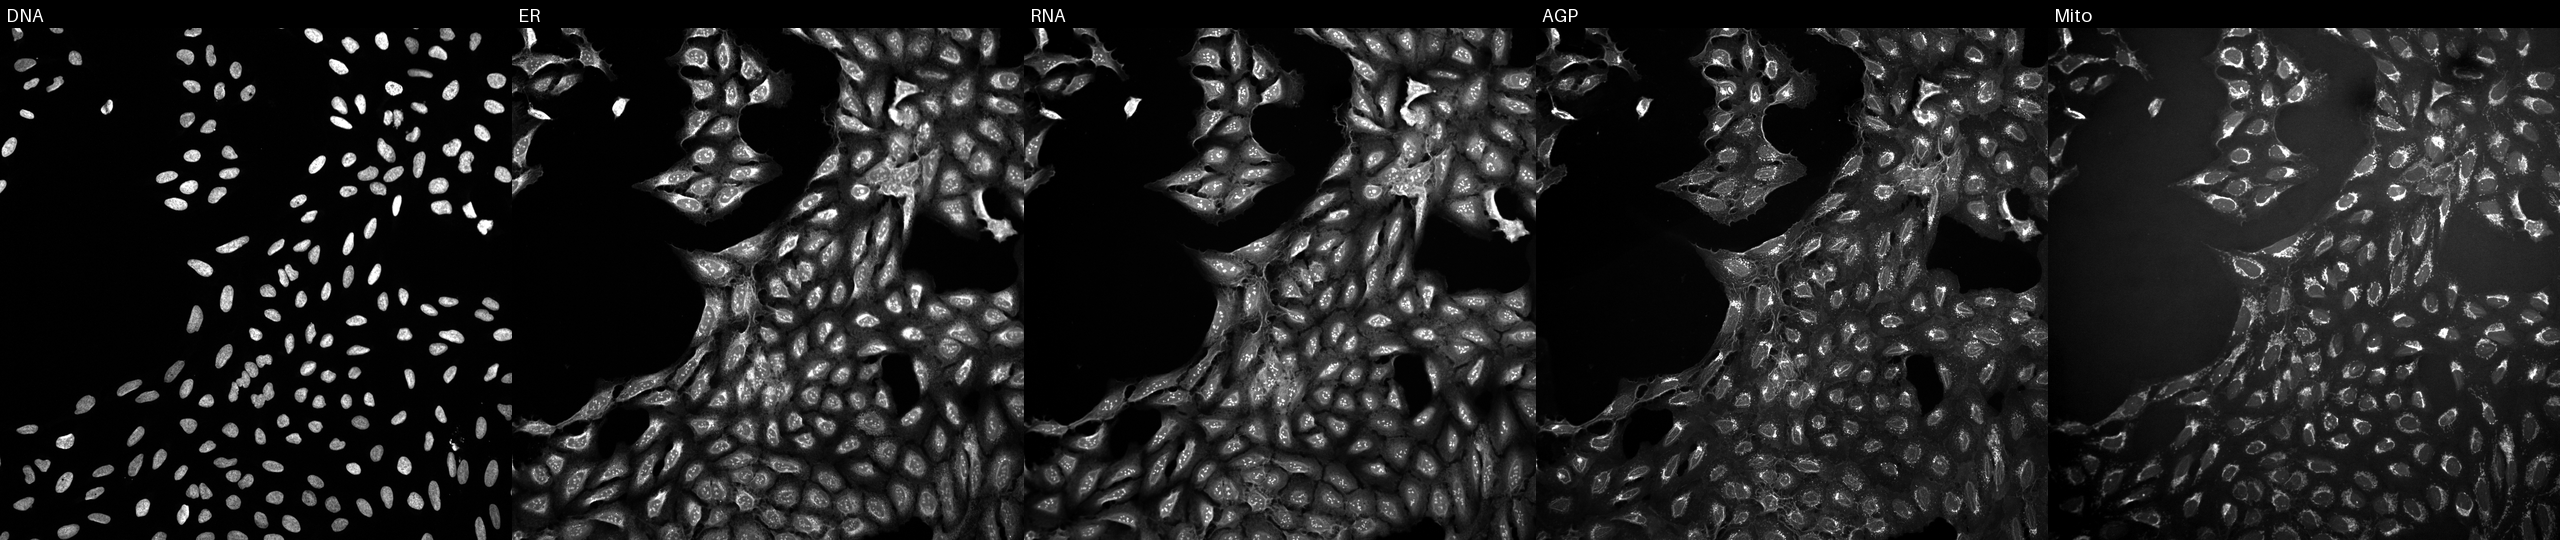
High-content fluorescence microscopy (Cell Painting). Cell line: U2OS. Perturbation: treated with a small-molecule compound (InChIKey NDNKNUMSTIMSHQ-UHFFFAOYSA-N). From left to right: DNA, ER, RNA, AGP, and Mito. Source 10, plate Dest210803-153958, well K09.